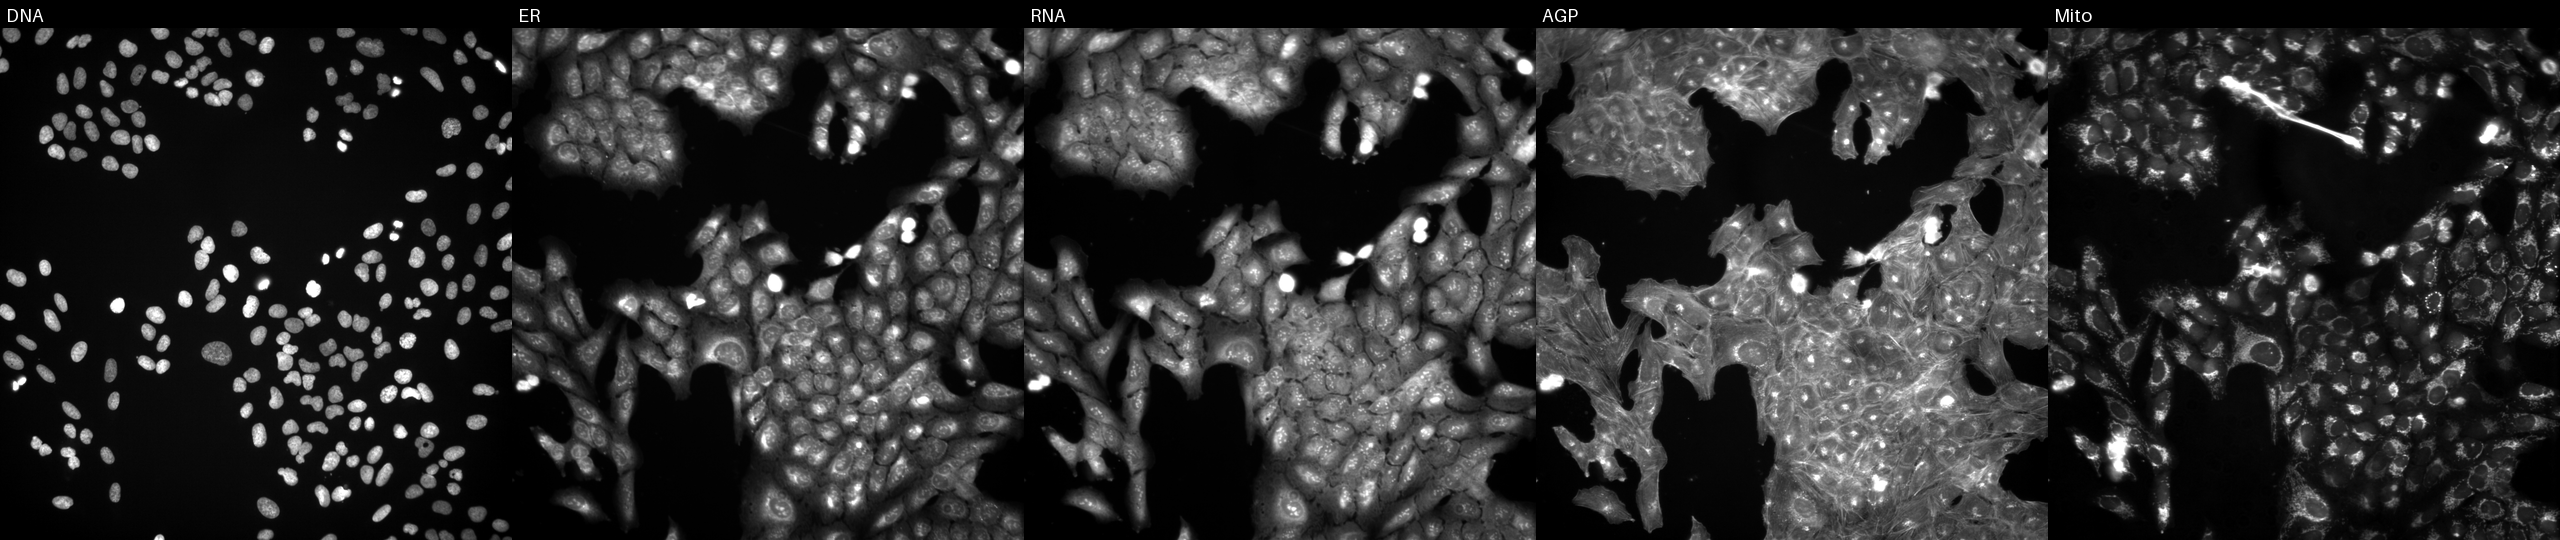
High-content fluorescence microscopy (Cell Painting). Cell line: U2OS. Perturbation: exposed to DMSO alone as a negative control (JUMP id JCP2022_033924). From left to right: DNA (nuclei); ER (endoplasmic reticulum); RNA (nucleoli and cytoplasmic RNA); AGP (actin cytoskeleton, Golgi, and plasma membrane); Mito (mitochondria). Source 3, plate JCPQC053, well B13.